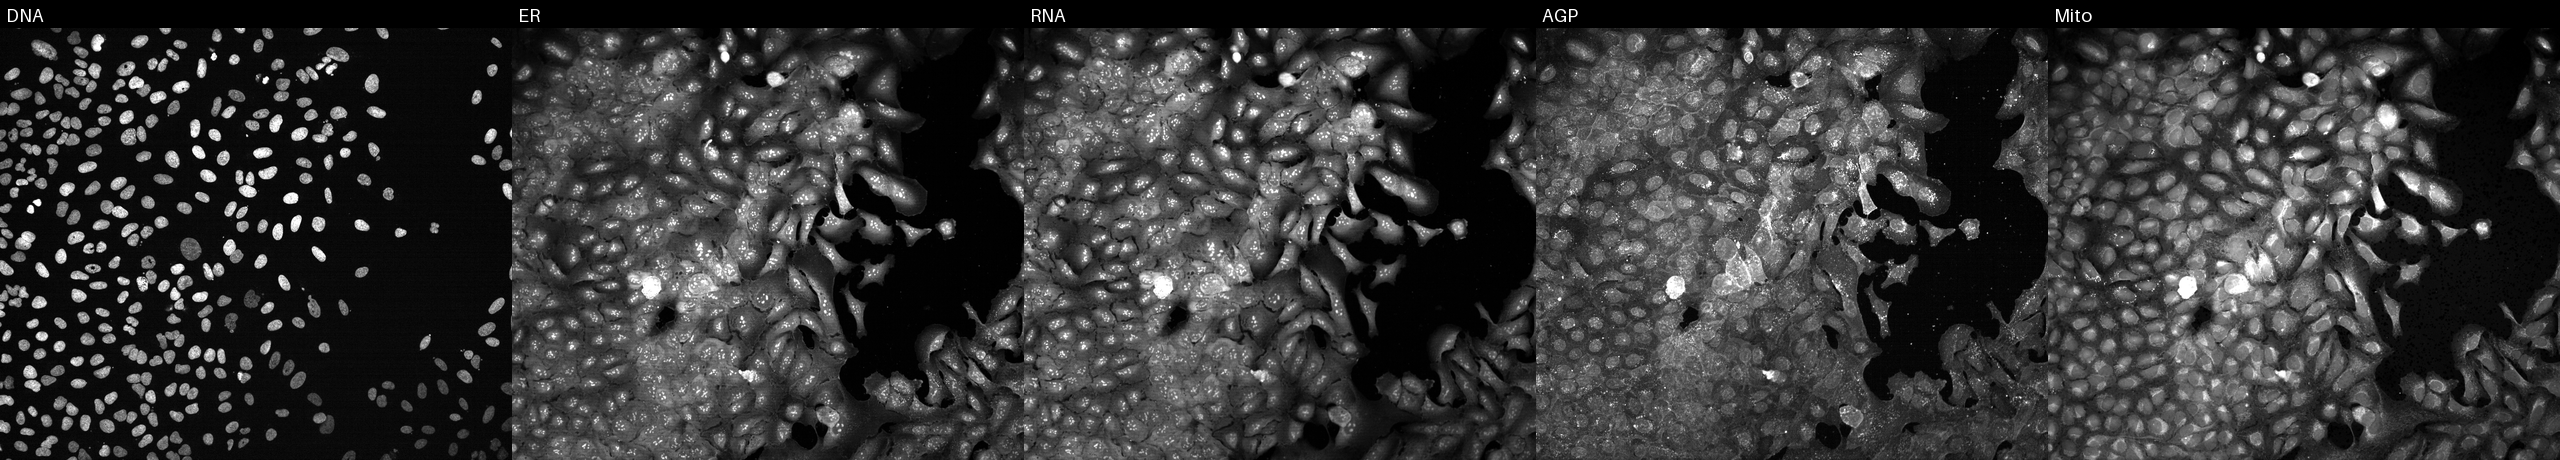
Channels (left→right): Hoechst 33342, concanavalin A, SYTO 14, phalloidin and WGA, MitoTracker. U2OS osteosarcoma cells with APOB knocked out by CRISPR (JUMP id JCP2022_800514). Cell Painting assay, JUMP-CP dataset. Source 13, plate CP-CC9-R1-02, well O13.